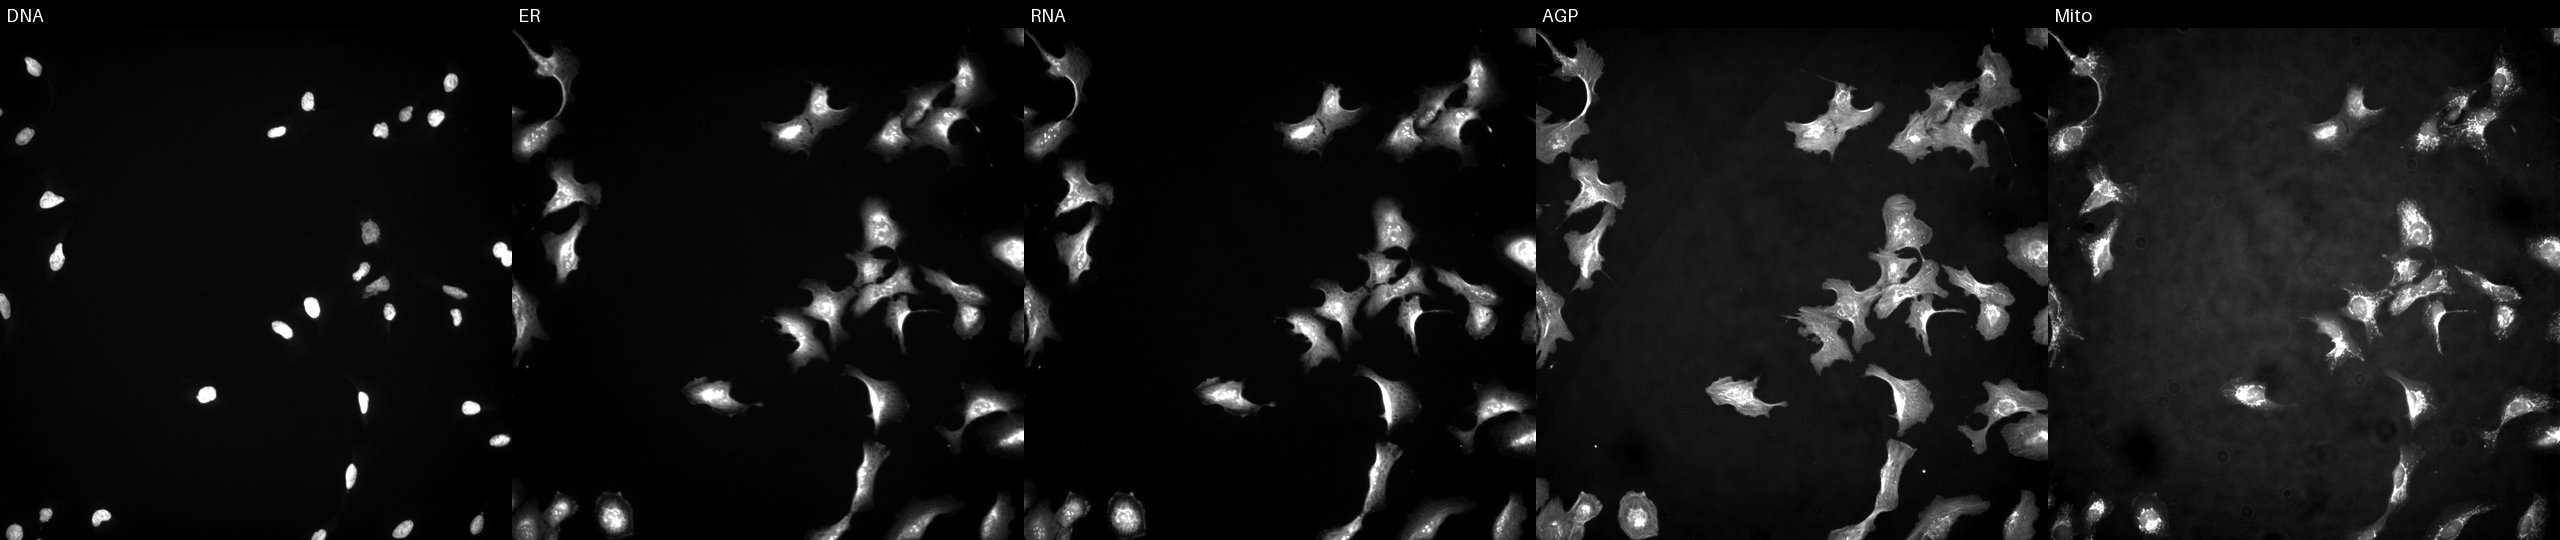
This image strip shows the five Cell Painting channels for a single field of U2OS cells transduced with an ORF construct for INPP4A (JUMP id JCP2022_906042). From left to right: DNA (nuclei); ER (endoplasmic reticulum); RNA (nucleoli and cytoplasmic RNA); AGP (actin cytoskeleton, Golgi, and plasma membrane); Mito (mitochondria).